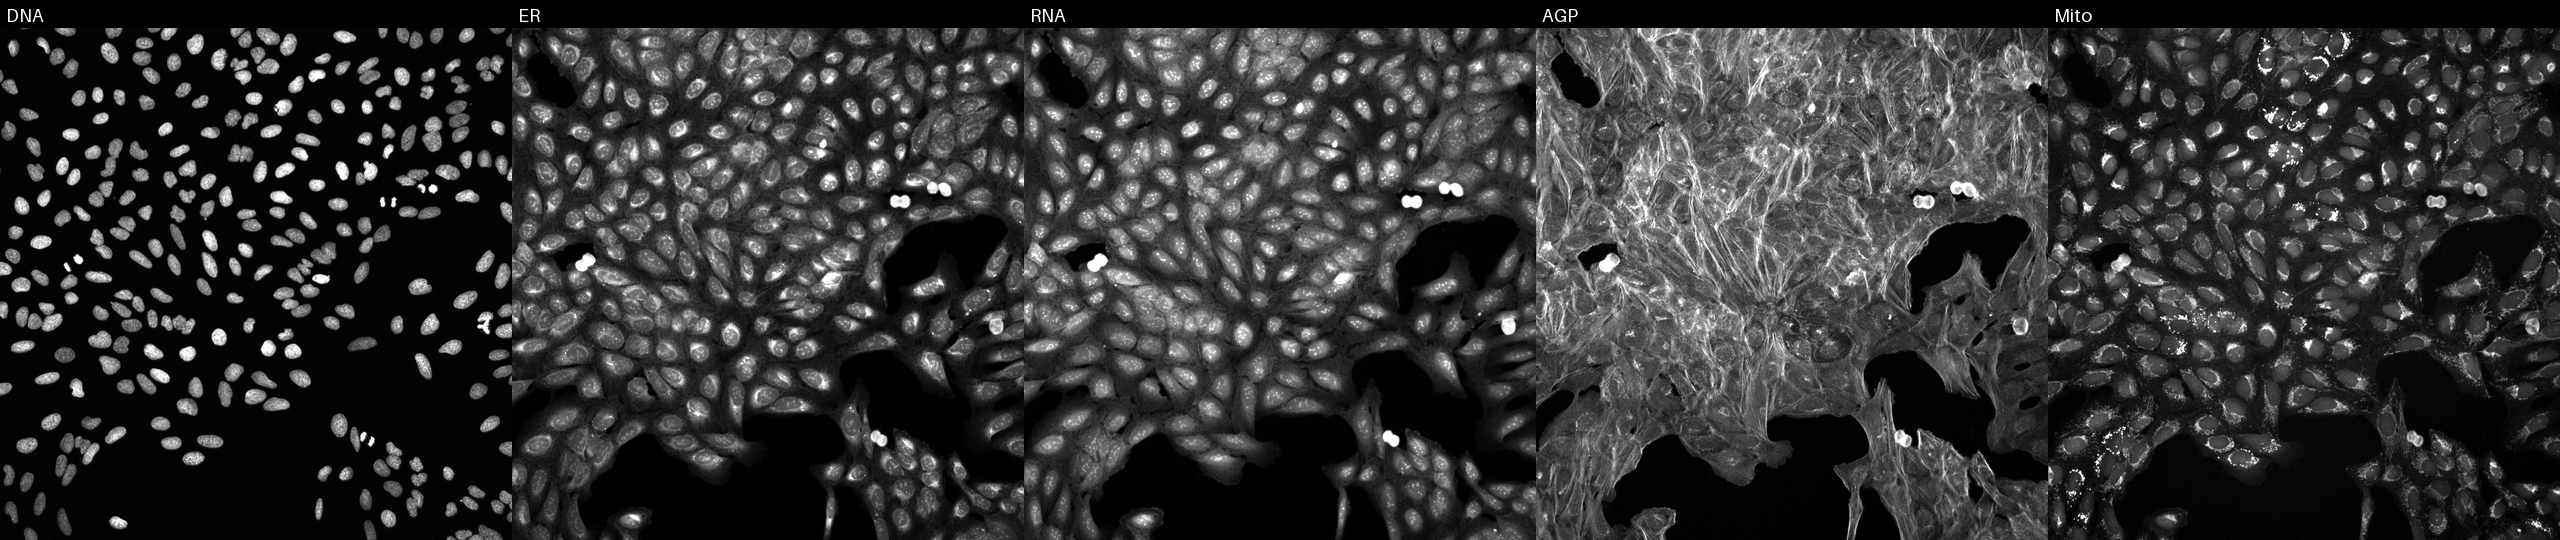
U2OS cells, Cell Painting assay, exposed to a small-molecule compound (InChIKey BDNFQGRSKSQXRI-UHFFFAOYSA-N). Panels show, left to right, Hoechst 33342, concanavalin A, SYTO 14, phalloidin and WGA, MitoTracker. Each panel is percentile-stretched 16-bit fluorescence.